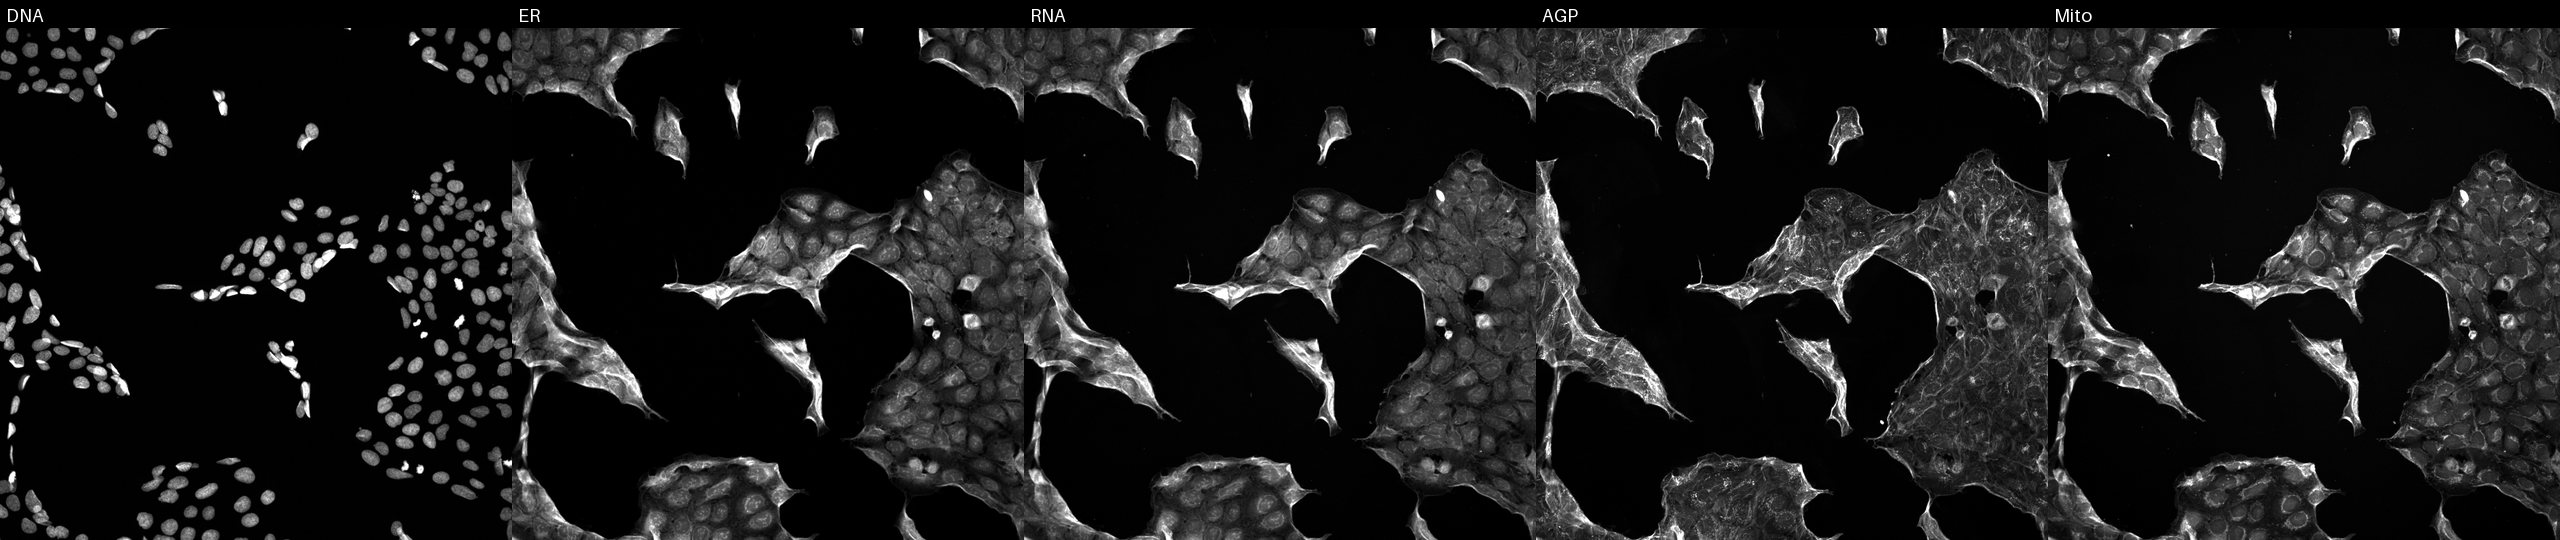
High-content fluorescence microscopy (Cell Painting). Cell line: U2OS. Perturbation: exposed to the positive-control compound LY2109761. The five panels, left to right, show DNA, ER, RNA, AGP, and Mito.